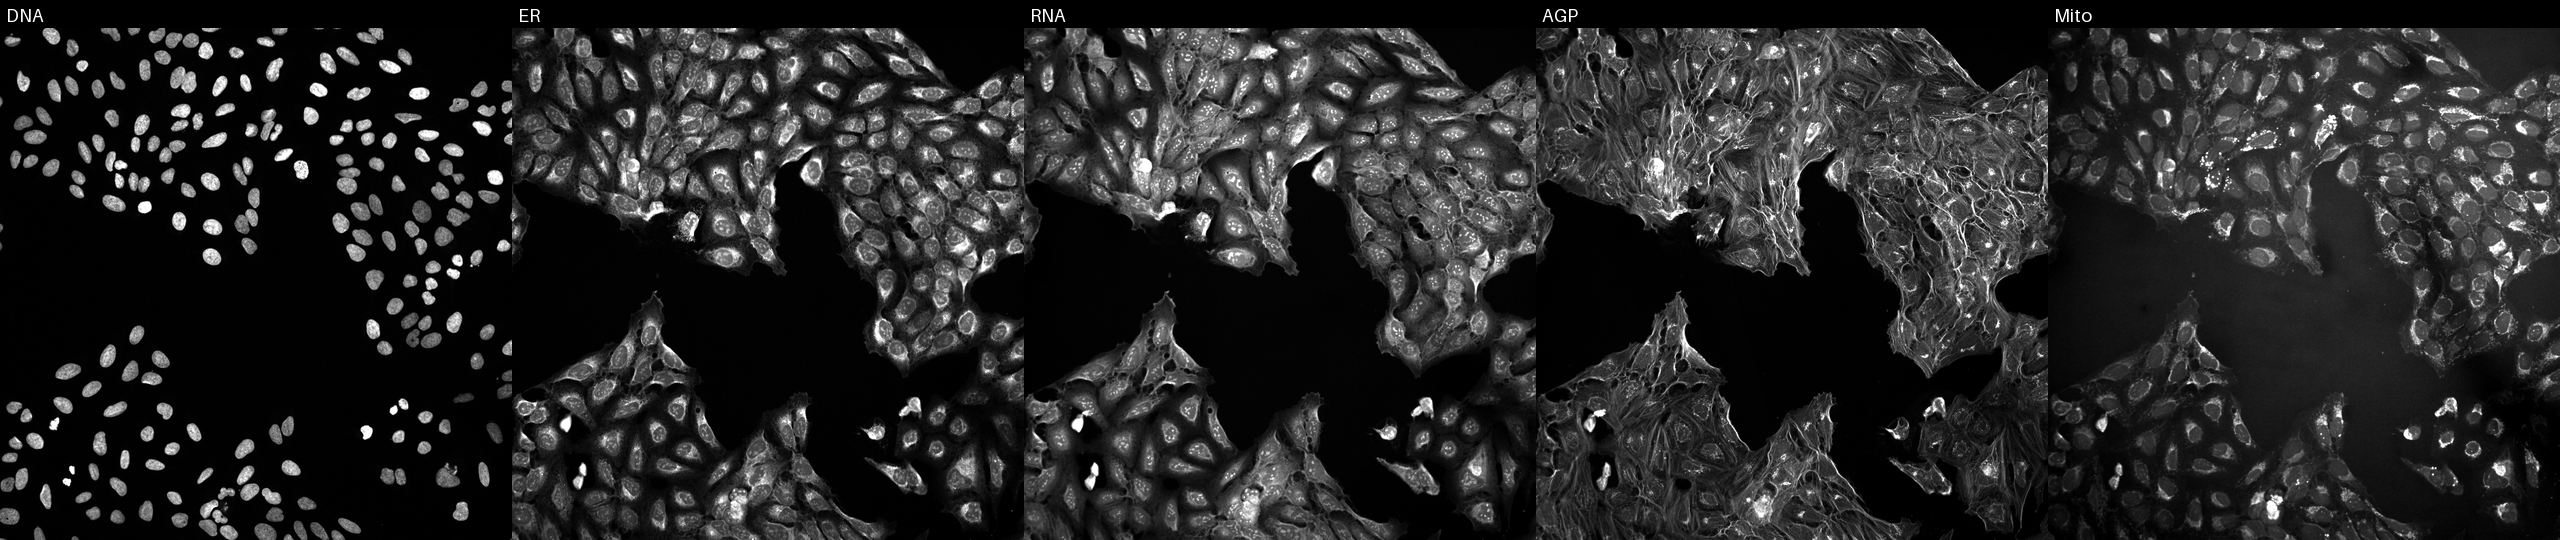
Channels (left→right): DNA, ER, RNA, AGP, and Mito. U2OS osteosarcoma cells treated with a small-molecule compound (InChIKey UETVDPYXQMGVDG-UHFFFAOYSA-N). Cell Painting assay, JUMP-CP dataset.